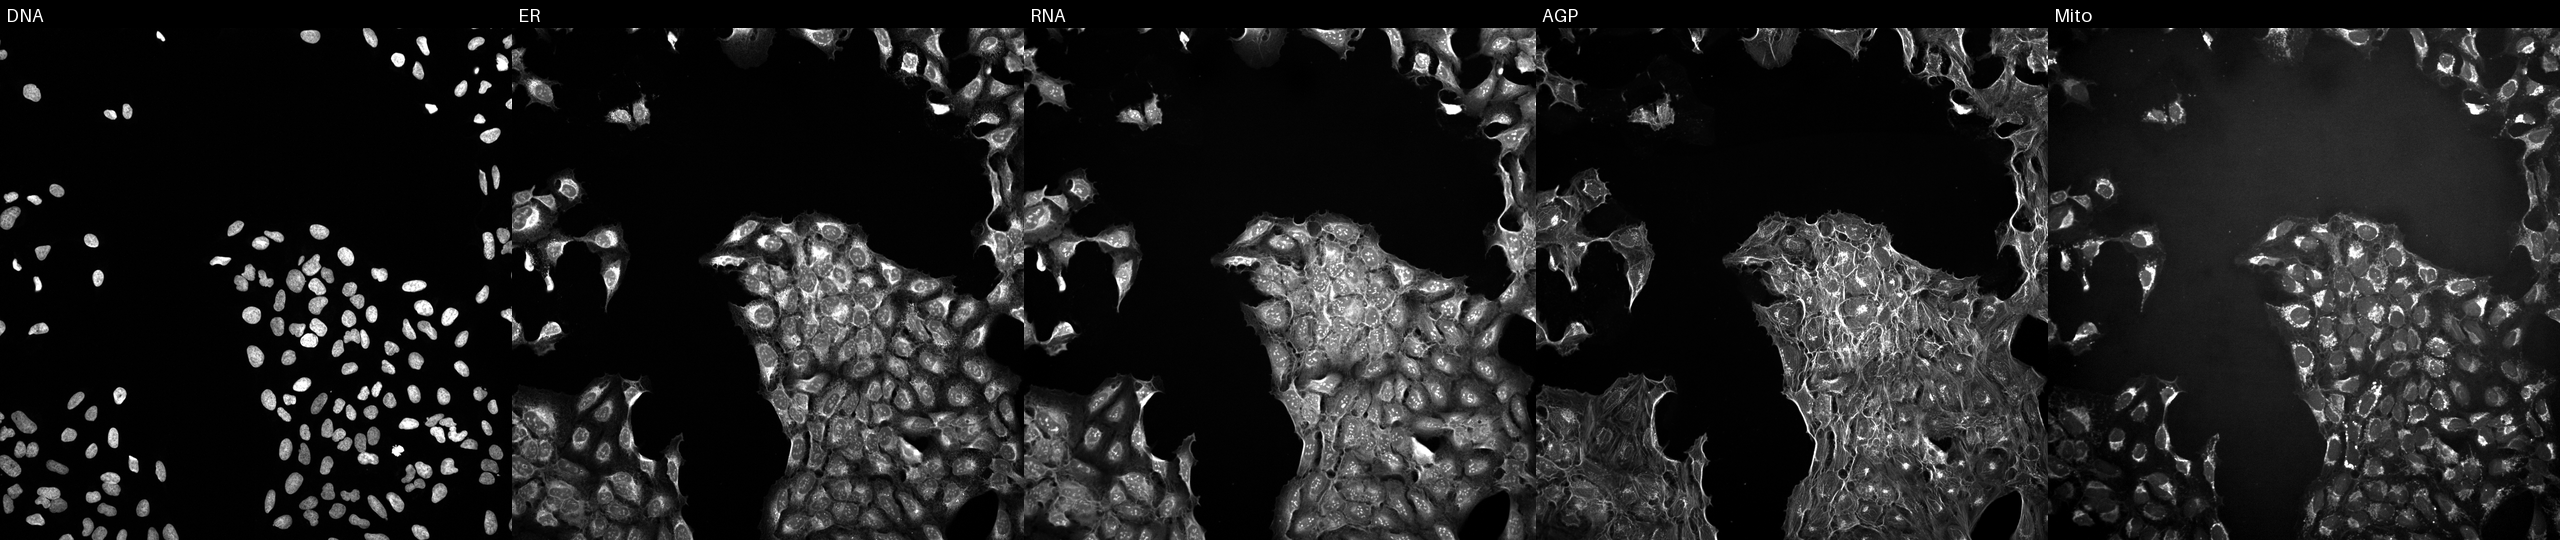
U2OS cells, Cell Painting assay, in an empty control well (no perturbation) (JUMP id JCP2022_999999). Channels (left→right): Hoechst 33342, concanavalin A, SYTO 14, phalloidin and WGA, MitoTracker. Each panel is percentile-stretched 16-bit fluorescence. Source 10, plate Dest210531-152324, well K03.